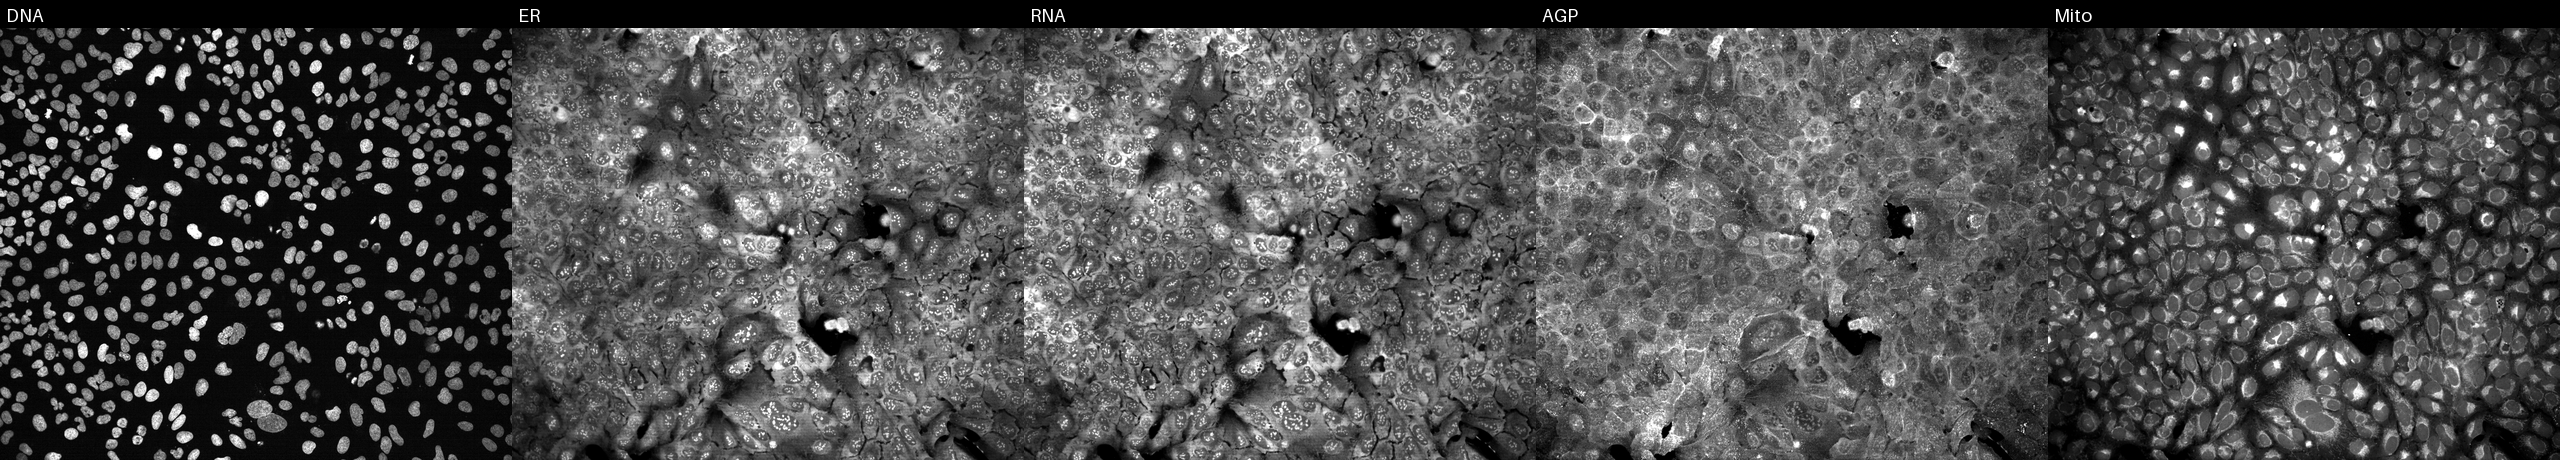
This image strip shows the five Cell Painting channels for a single field of U2OS cells with DNASE2B knocked out by CRISPR. From left to right: DNA, ER, RNA, AGP, and Mito.